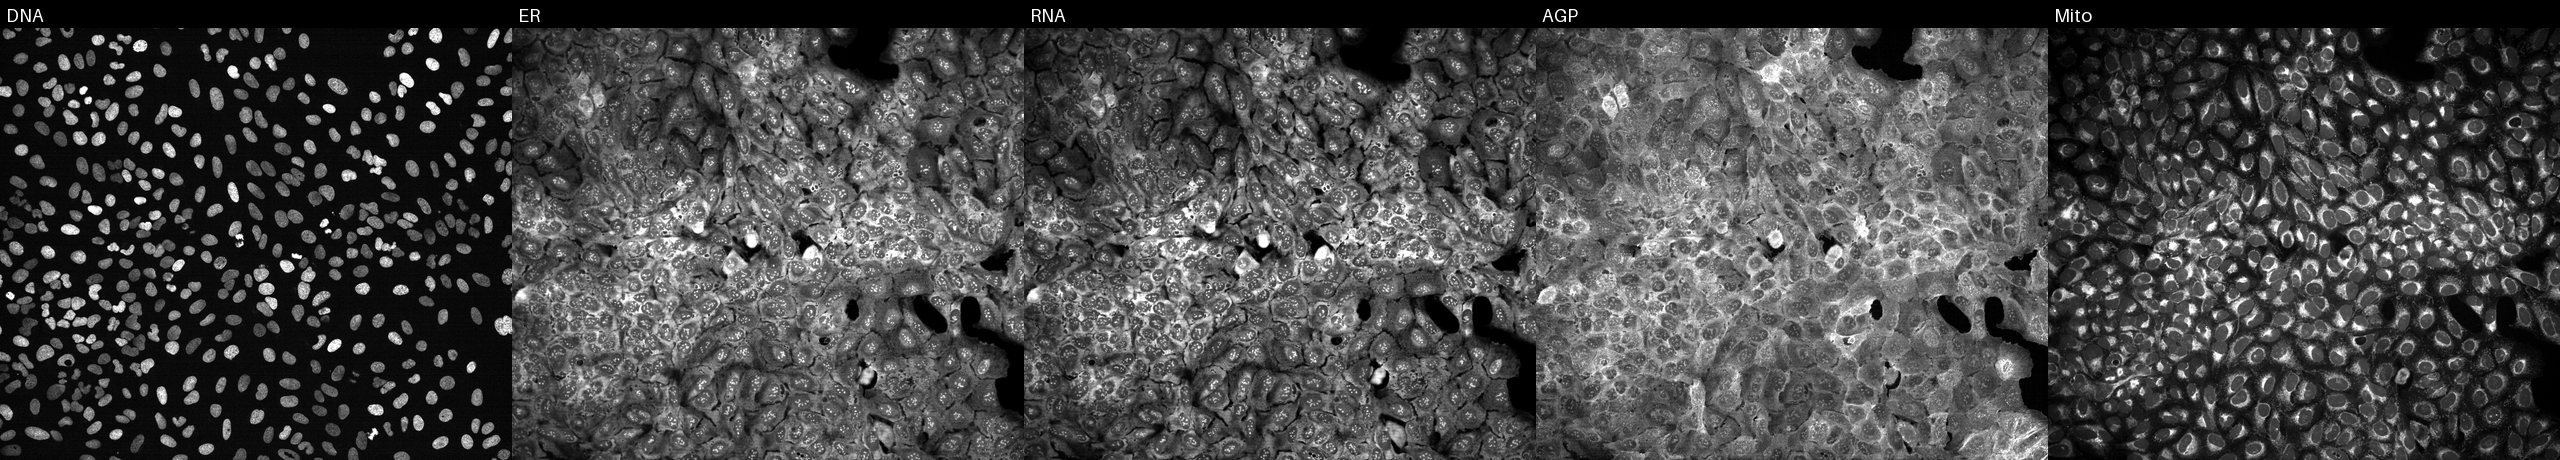
U2OS cells, Cell Painting assay, with PLPPR2 knocked out by CRISPR. The five panels, left to right, show Hoechst 33342, concanavalin A, SYTO 14, phalloidin and WGA, MitoTracker. Each panel is percentile-stretched 16-bit fluorescence. Source 13, plate CP-CC9-R3-02, well I12.